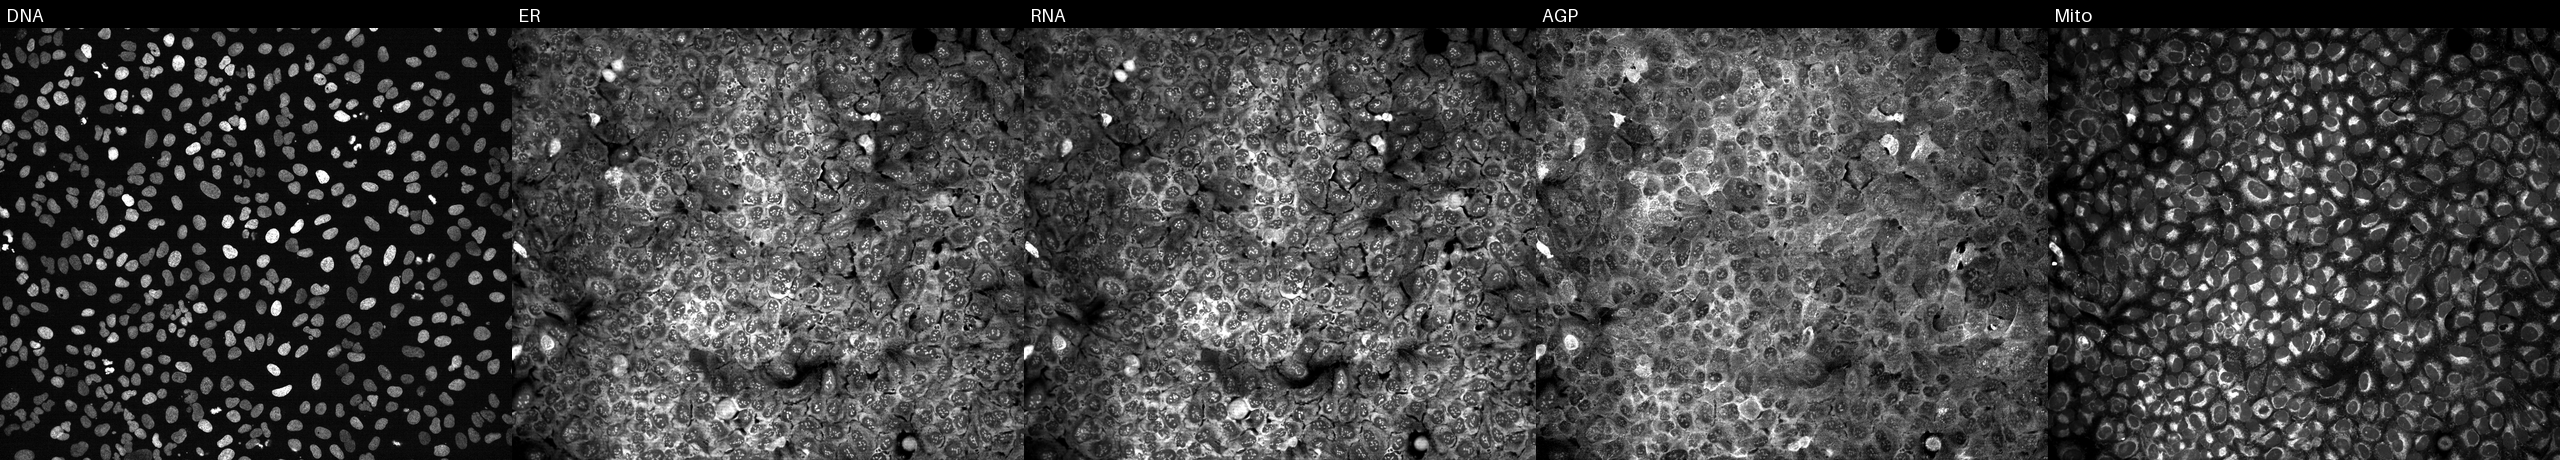
U2OS cells, Cell Painting assay, CRISPR-edited to disrupt AMY2A. Channels (left→right): DNA, ER, RNA, AGP, and Mito. Each panel is percentile-stretched 16-bit fluorescence. Source 13, plate CP-CC9-R3-02, well I20.